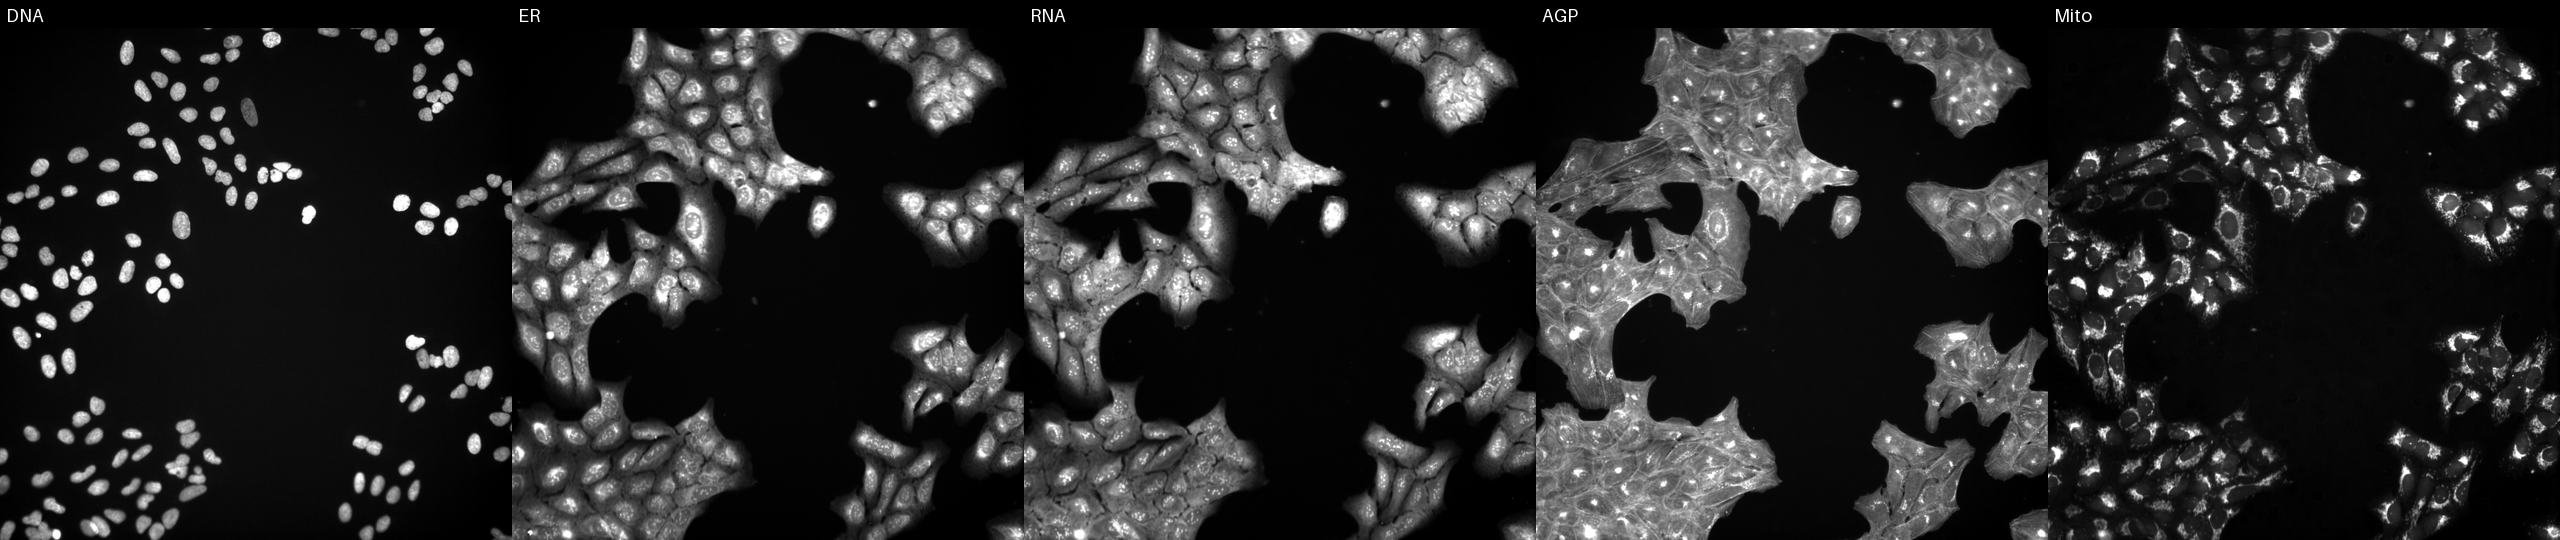
This image strip shows the five Cell Painting channels for a single field of U2OS cells exposed to a small-molecule compound. From left to right: DNA, ER, RNA, AGP, and Mito.